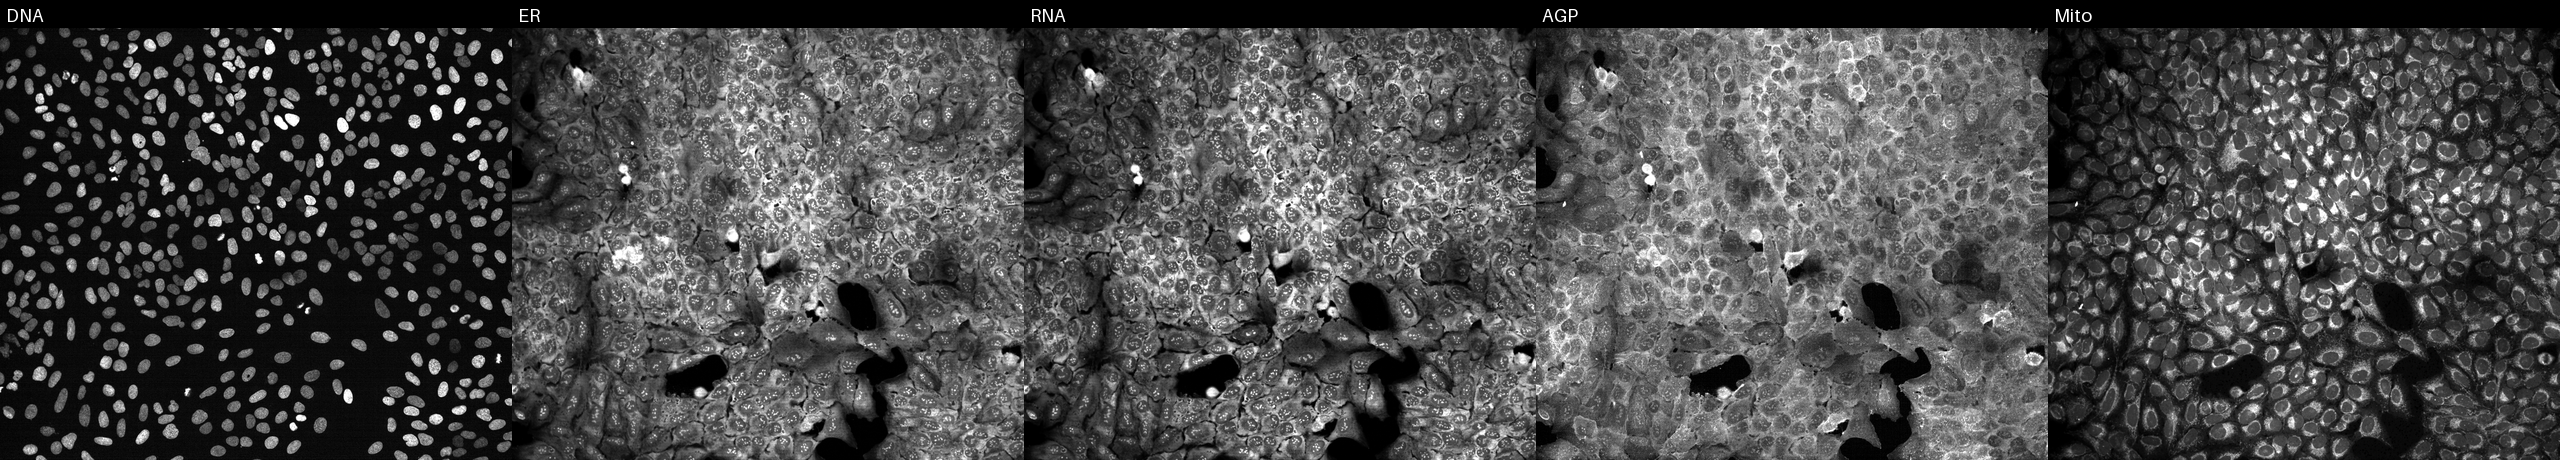
U2OS cells, Cell Painting assay, exposed to the positive-control compound dexamethasone (JUMP id JCP2022_025848). The five panels, left to right, show DNA, ER, RNA, AGP, and Mito. Each panel is percentile-stretched 16-bit fluorescence. Source 13, plate CP-CC9-R3-02, well G24.